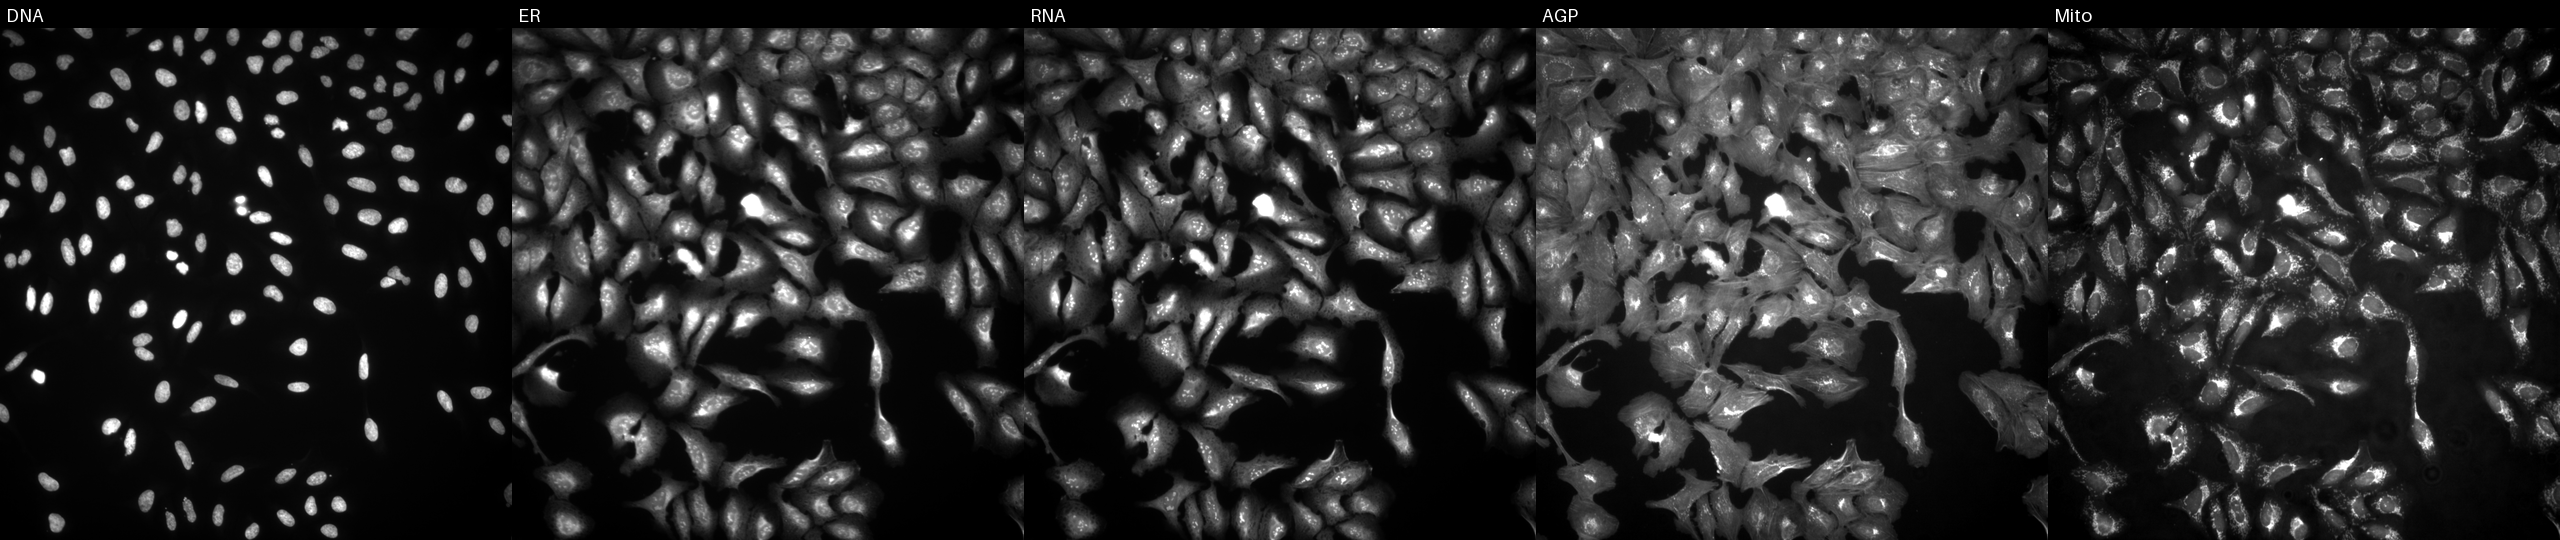
JUMP Cell Painting — ORF plate. U2OS cells transduced with an ORF construct for AGPAT3. From left to right: DNA, ER, RNA, AGP, and Mito.